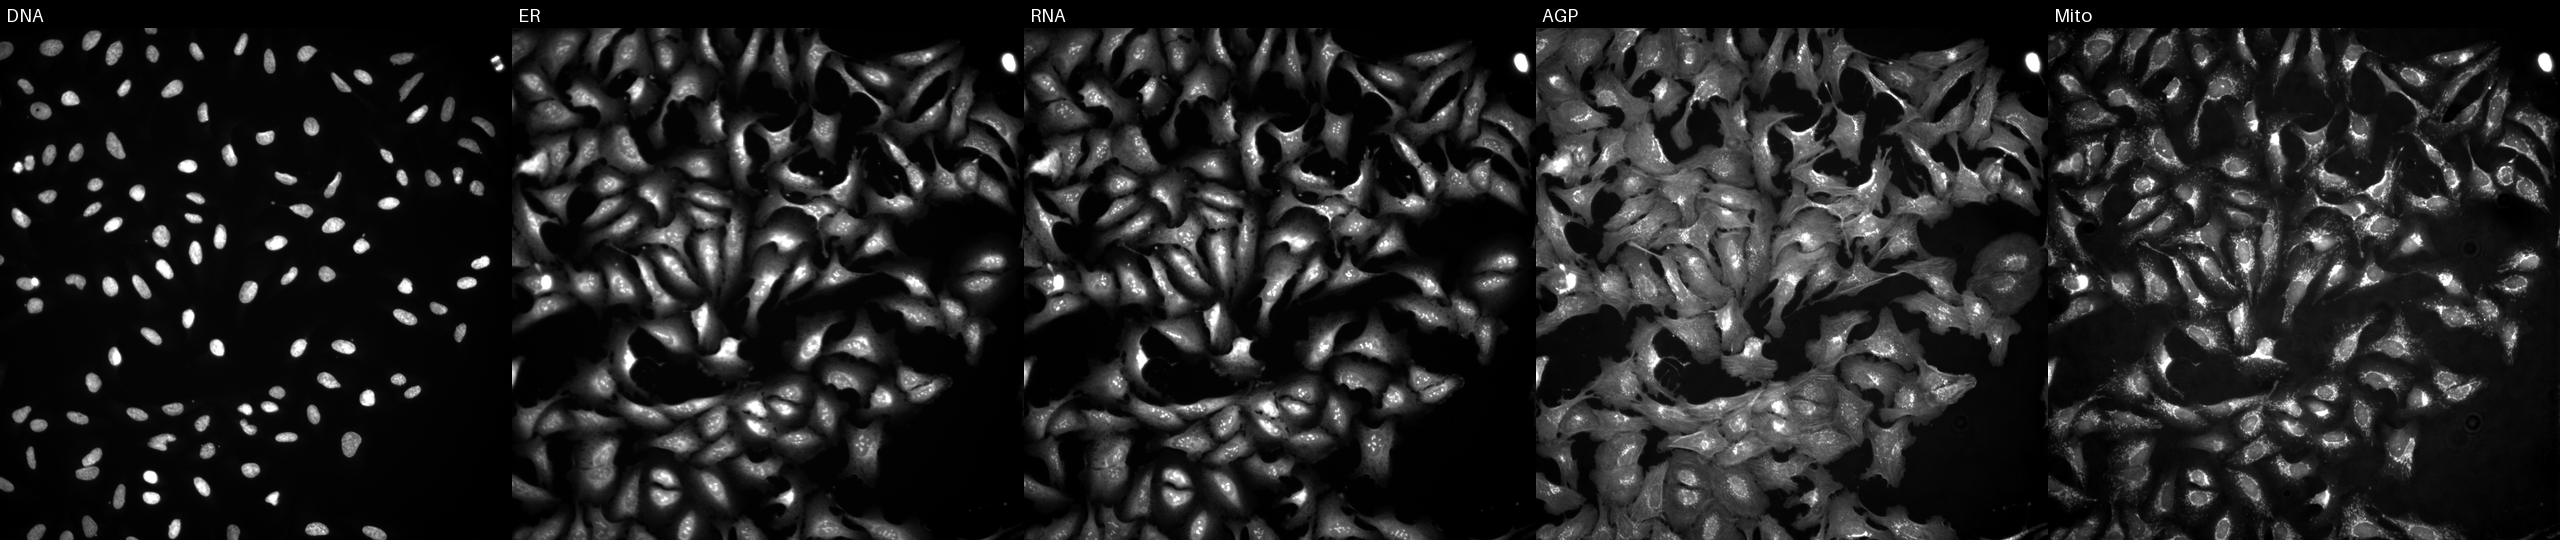
Five-channel Cell Painting image of U2OS cells transduced with an ORF construct for MAP2K1. Panels show, left to right, DNA (nuclei); ER (endoplasmic reticulum); RNA (nucleoli and cytoplasmic RNA); AGP (actin cytoskeleton, Golgi, and plasma membrane); Mito (mitochondria).